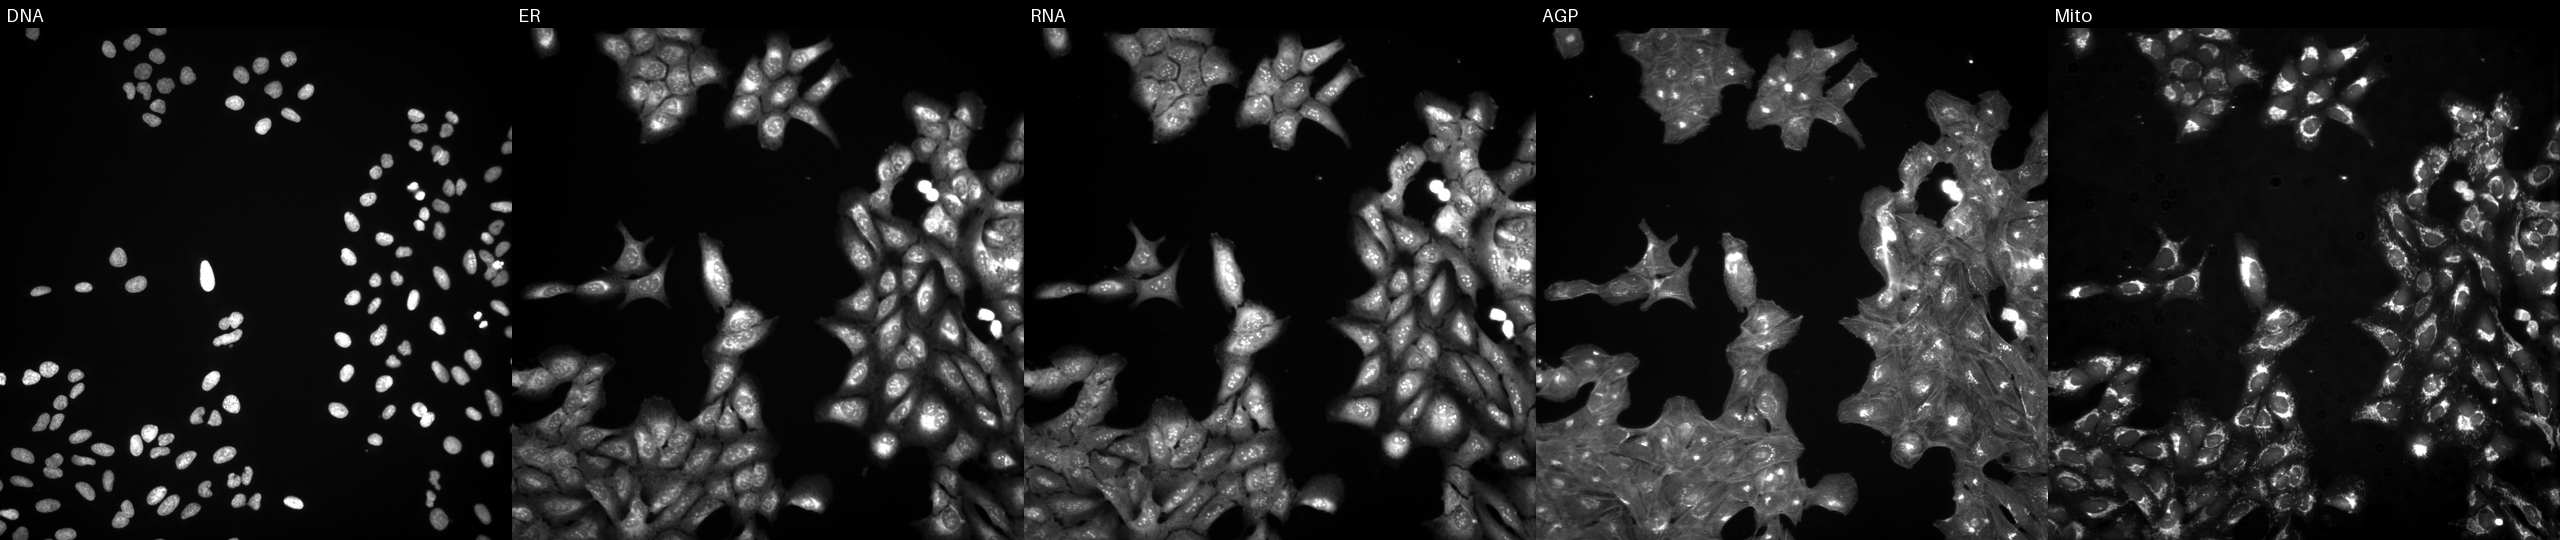
This image strip shows the five Cell Painting channels for a single field of U2OS cells perturbed with a small-molecule compound (InChIKey VCKUSRYTPJJLNI-UHFFFAOYSA-N) (JUMP id JCP2022_093047). From left to right: DNA (nuclei); ER (endoplasmic reticulum); RNA (nucleoli and cytoplasmic RNA); AGP (actin cytoskeleton, Golgi, and plasma membrane); Mito (mitochondria).